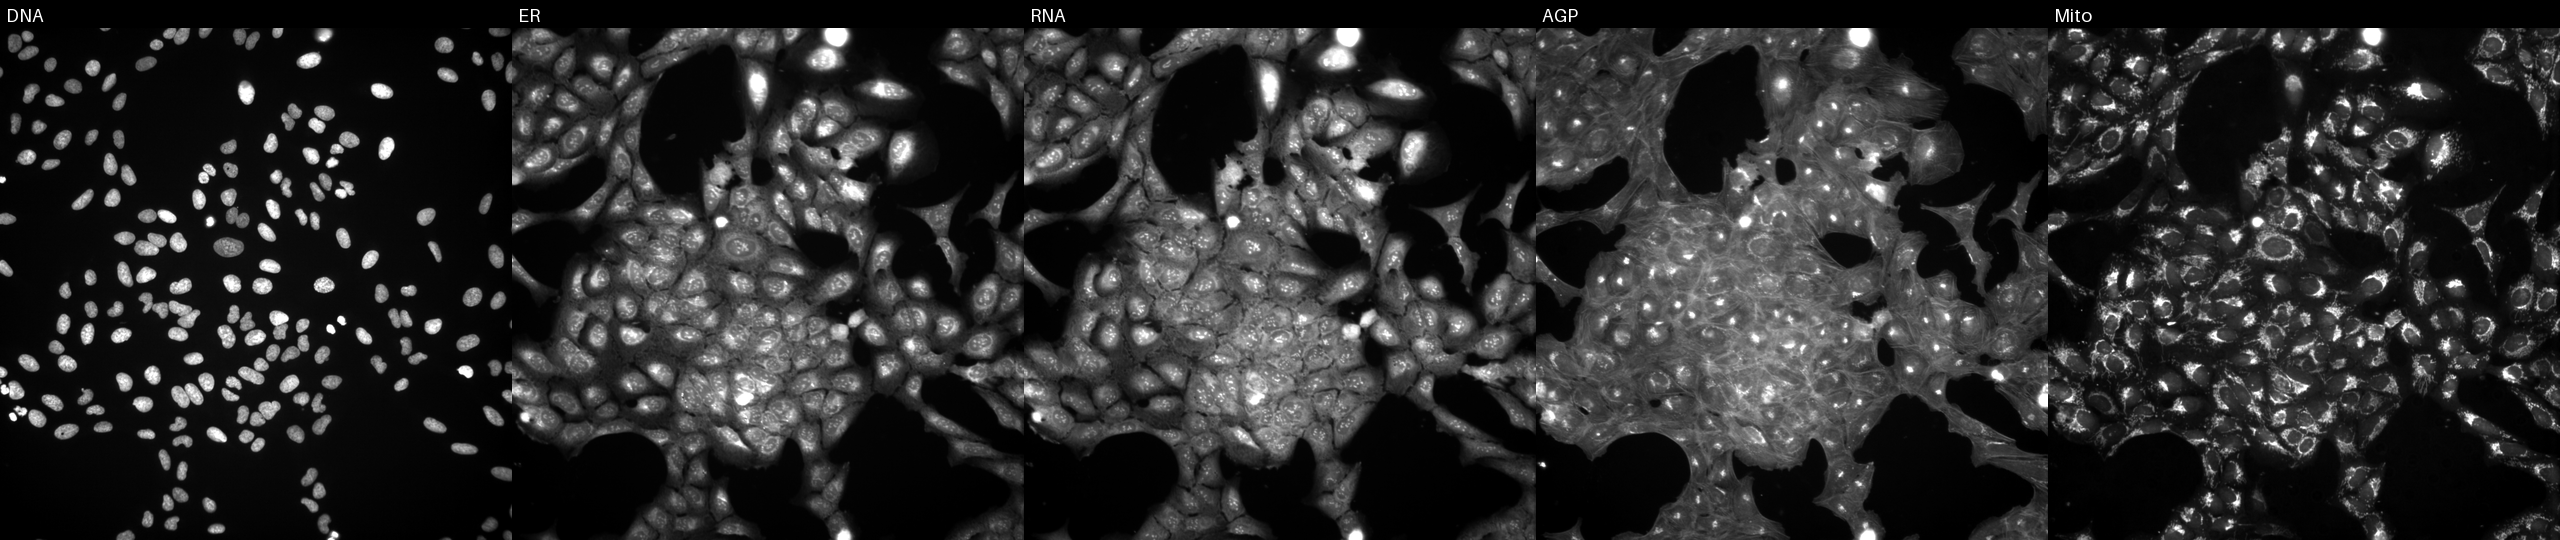
High-content fluorescence microscopy (Cell Painting). Cell line: U2OS. Perturbation: treated with DMSO vehicle only (negative control). Channels (left→right): DNA, ER, RNA, AGP, and Mito.